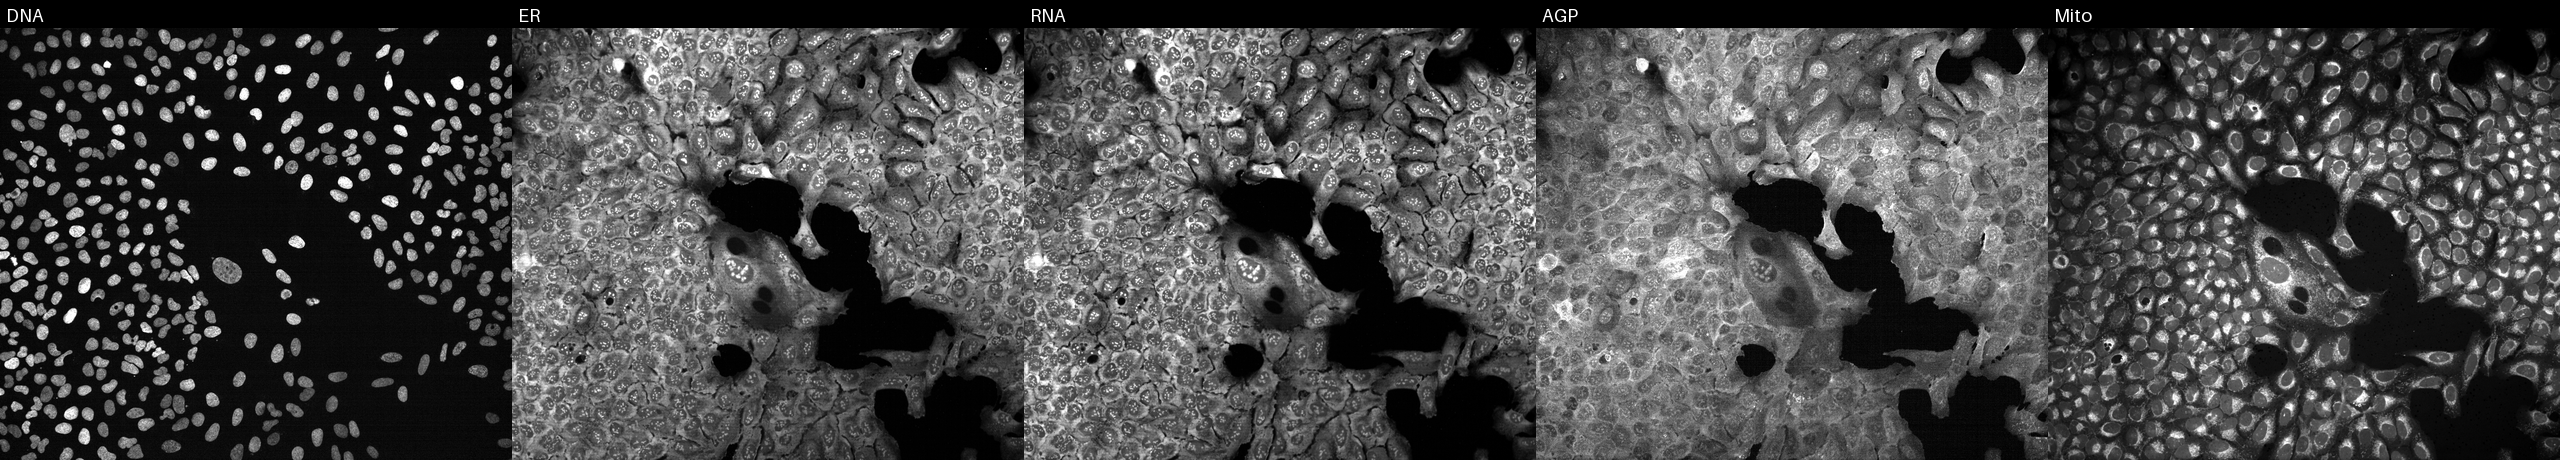
High-content fluorescence microscopy (Cell Painting). Cell line: U2OS. Perturbation: with TXNDC5 knocked out by CRISPR (JUMP id JCP2022_807420). Panels show, left to right, Hoechst 33342, concanavalin A, SYTO 14, phalloidin and WGA, MitoTracker. Source 13, plate CP-CC9-R2-02, well O10.